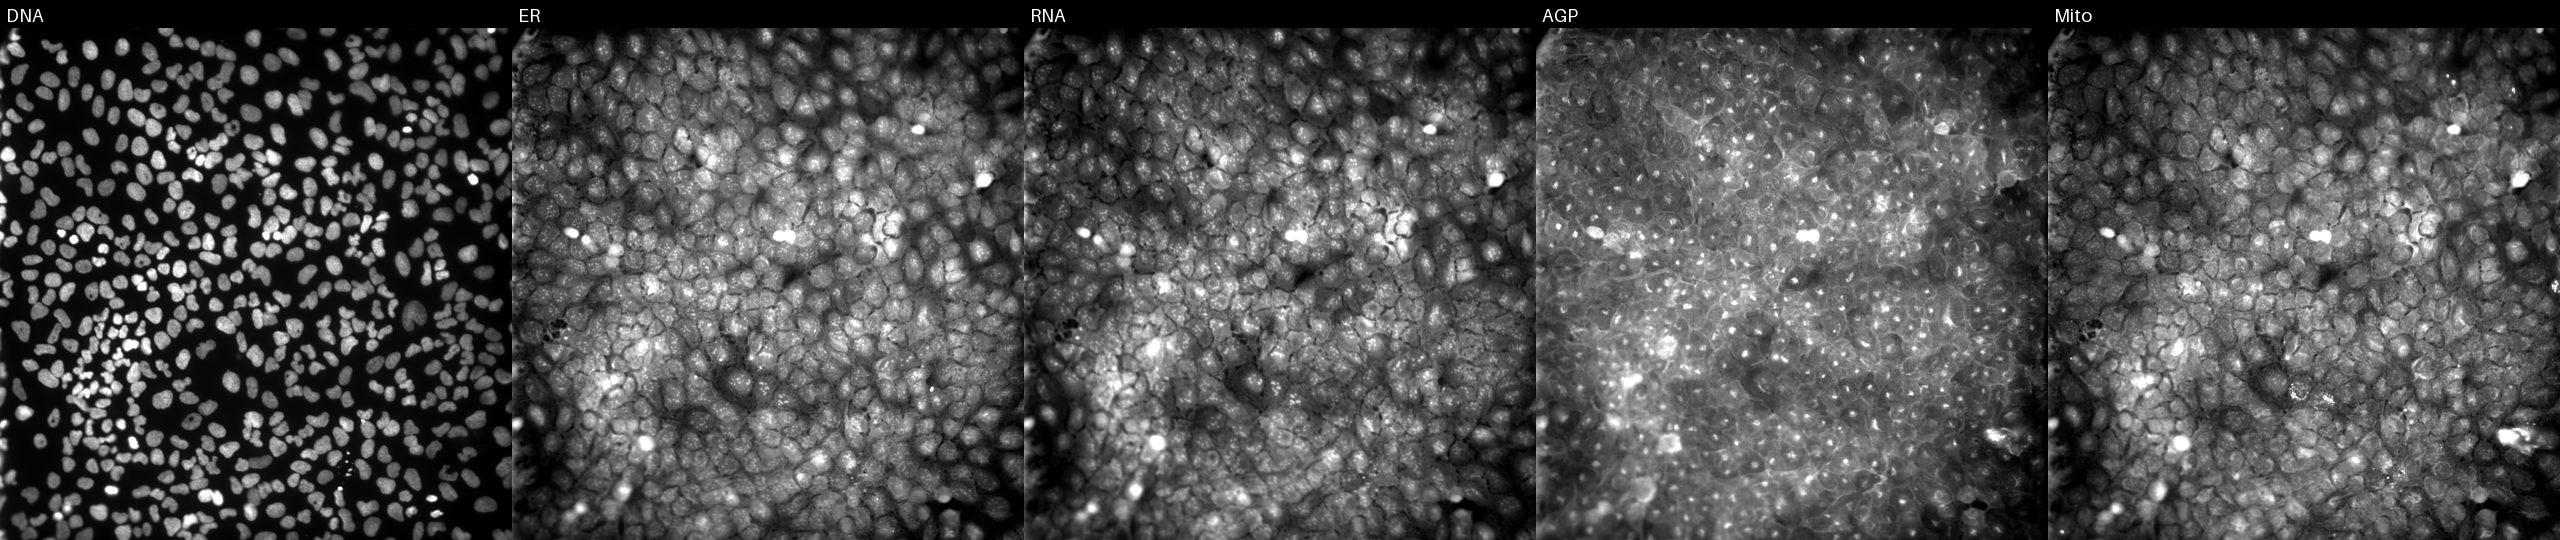
From left to right: Hoechst 33342, concanavalin A, SYTO 14, phalloidin and WGA, MitoTracker. U2OS osteosarcoma cells treated with a small-molecule compound (InChIKey VFAOVSQKTHVMNY-UHFFFAOYSA-N) [SMILES: Cc1ccccc1C(=O)NNc1ccc([N+](=O)[O-])cc1] (JUMP id JCP2022_093538). Cell Painting assay, JUMP-CP dataset. Source 9, plate GR00003382, well AC10.